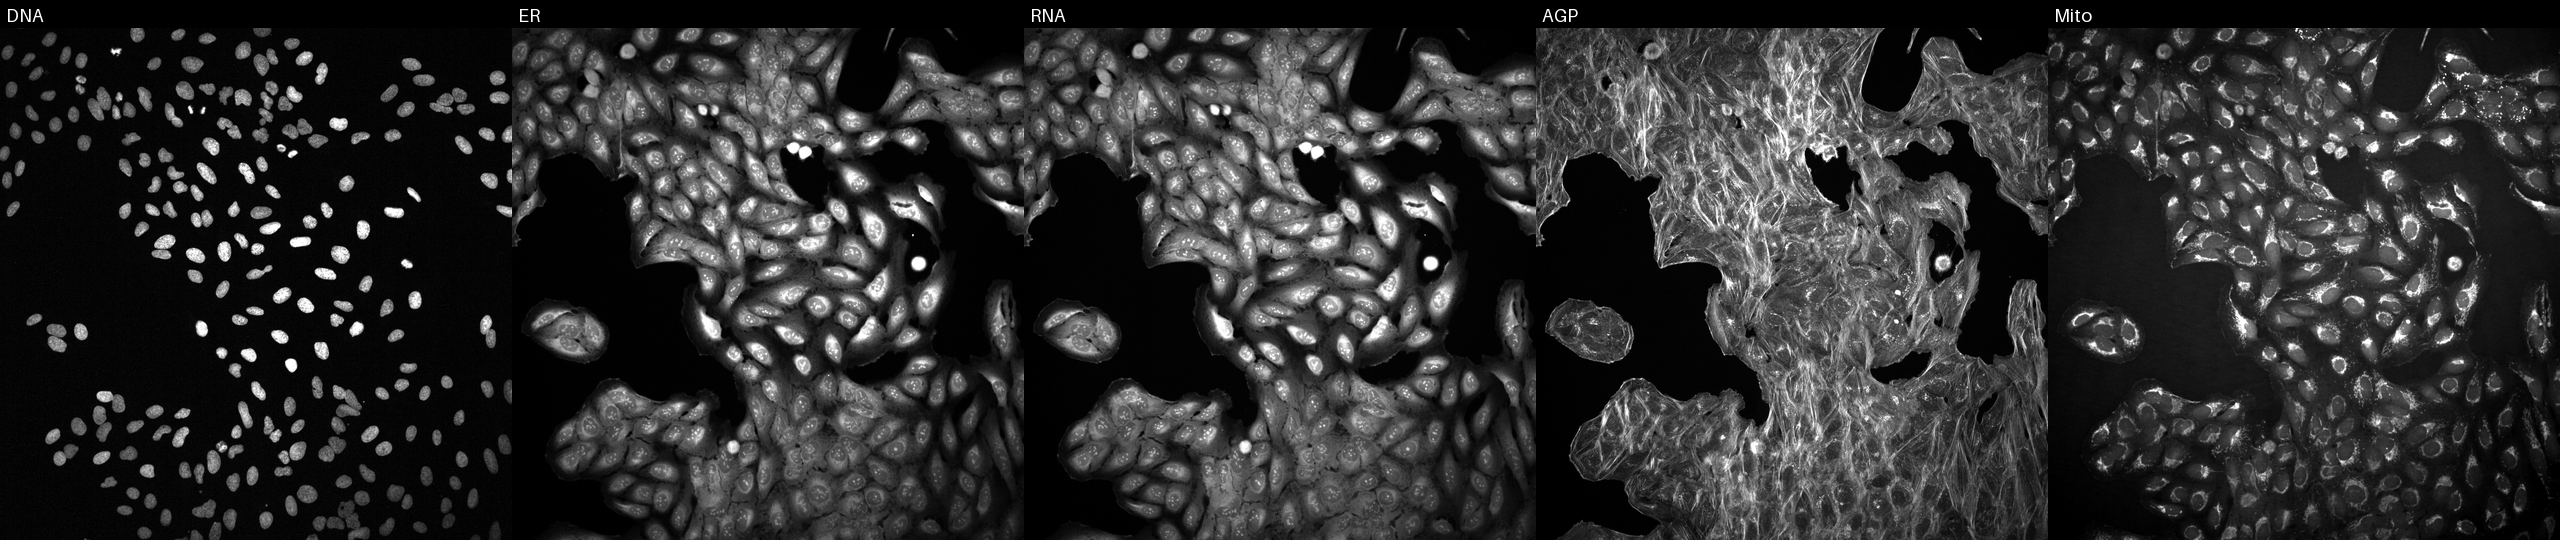
JUMP Cell Painting — COMPOUND plate. U2OS cells exposed to a small-molecule compound (InChIKey SSQZRPULXOTKAX-UHFFFAOYSA-N) (JUMP id JCP2022_085370). Channels (left→right): DNA (nuclei); ER (endoplasmic reticulum); RNA (nucleoli and cytoplasmic RNA); AGP (actin cytoskeleton, Golgi, and plasma membrane); Mito (mitochondria).